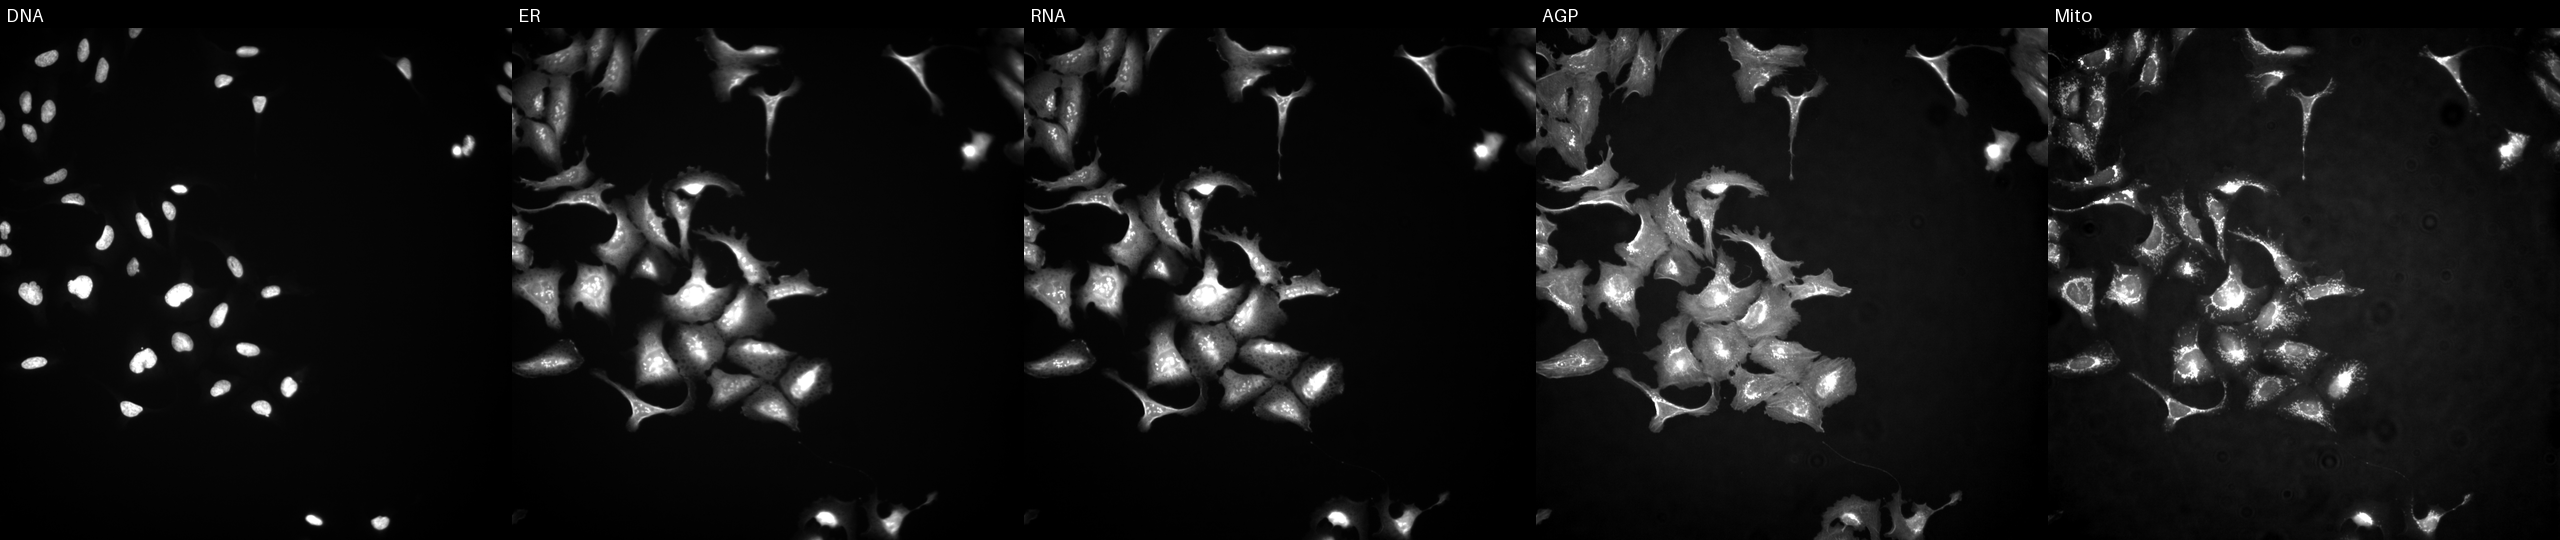
JUMP Cell Painting — ORF plate. U2OS cells transduced with an ORF construct for ZNF451 (JUMP id JCP2022_911006). Panels show, left to right, DNA (nuclei); ER (endoplasmic reticulum); RNA (nucleoli and cytoplasmic RNA); AGP (actin cytoskeleton, Golgi, and plasma membrane); Mito (mitochondria).